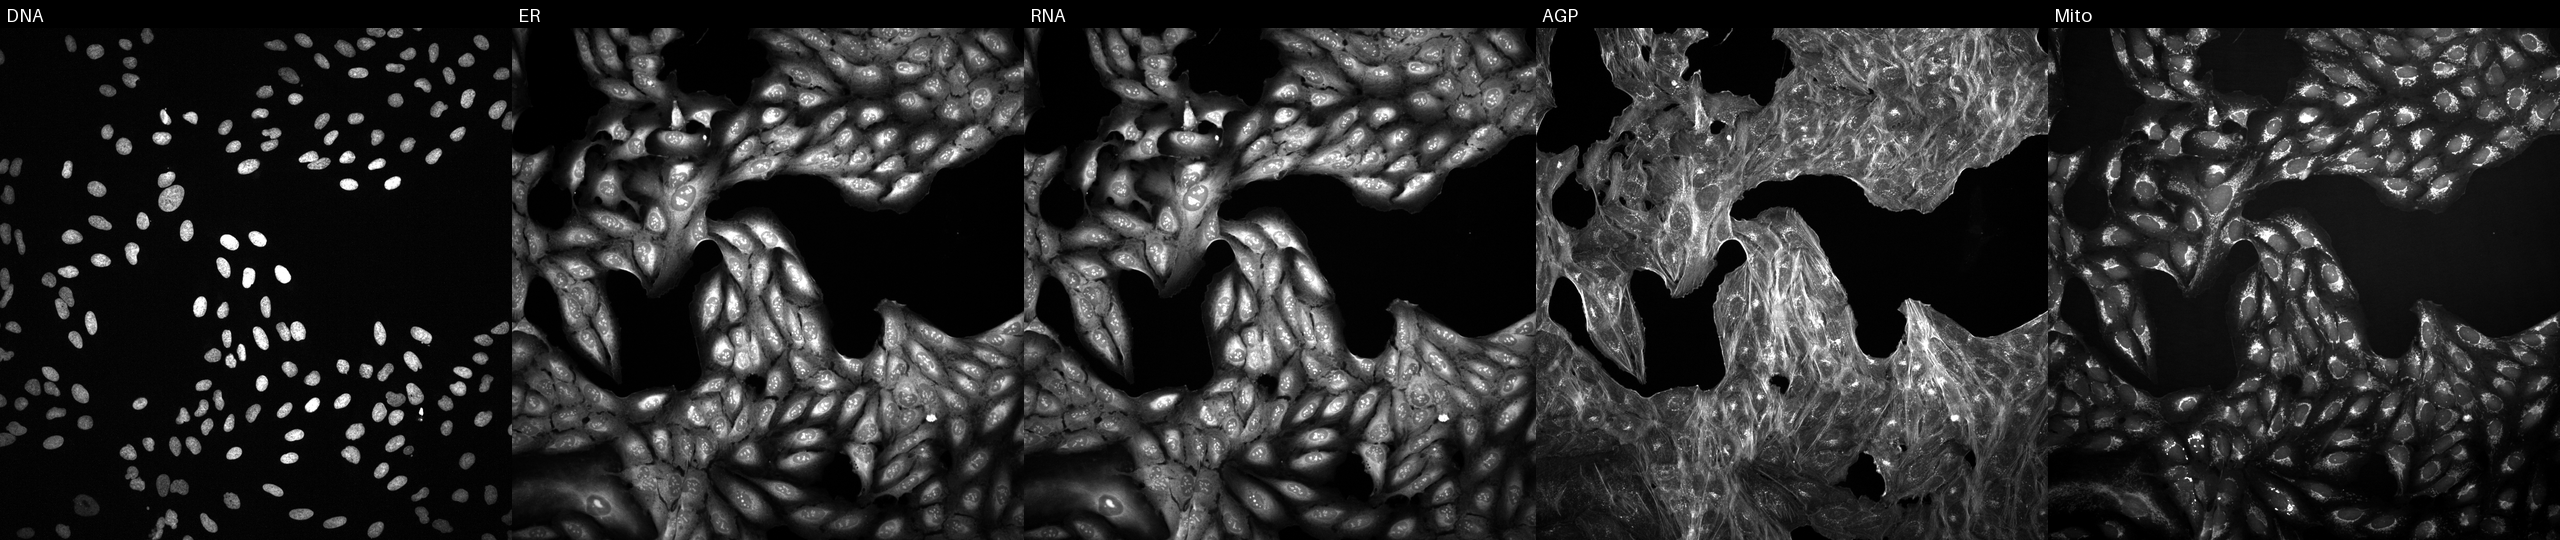
From left to right: Hoechst 33342, concanavalin A, SYTO 14, phalloidin and WGA, MitoTracker. U2OS osteosarcoma cells perturbed with a small-molecule compound. Cell Painting assay, JUMP-CP dataset.